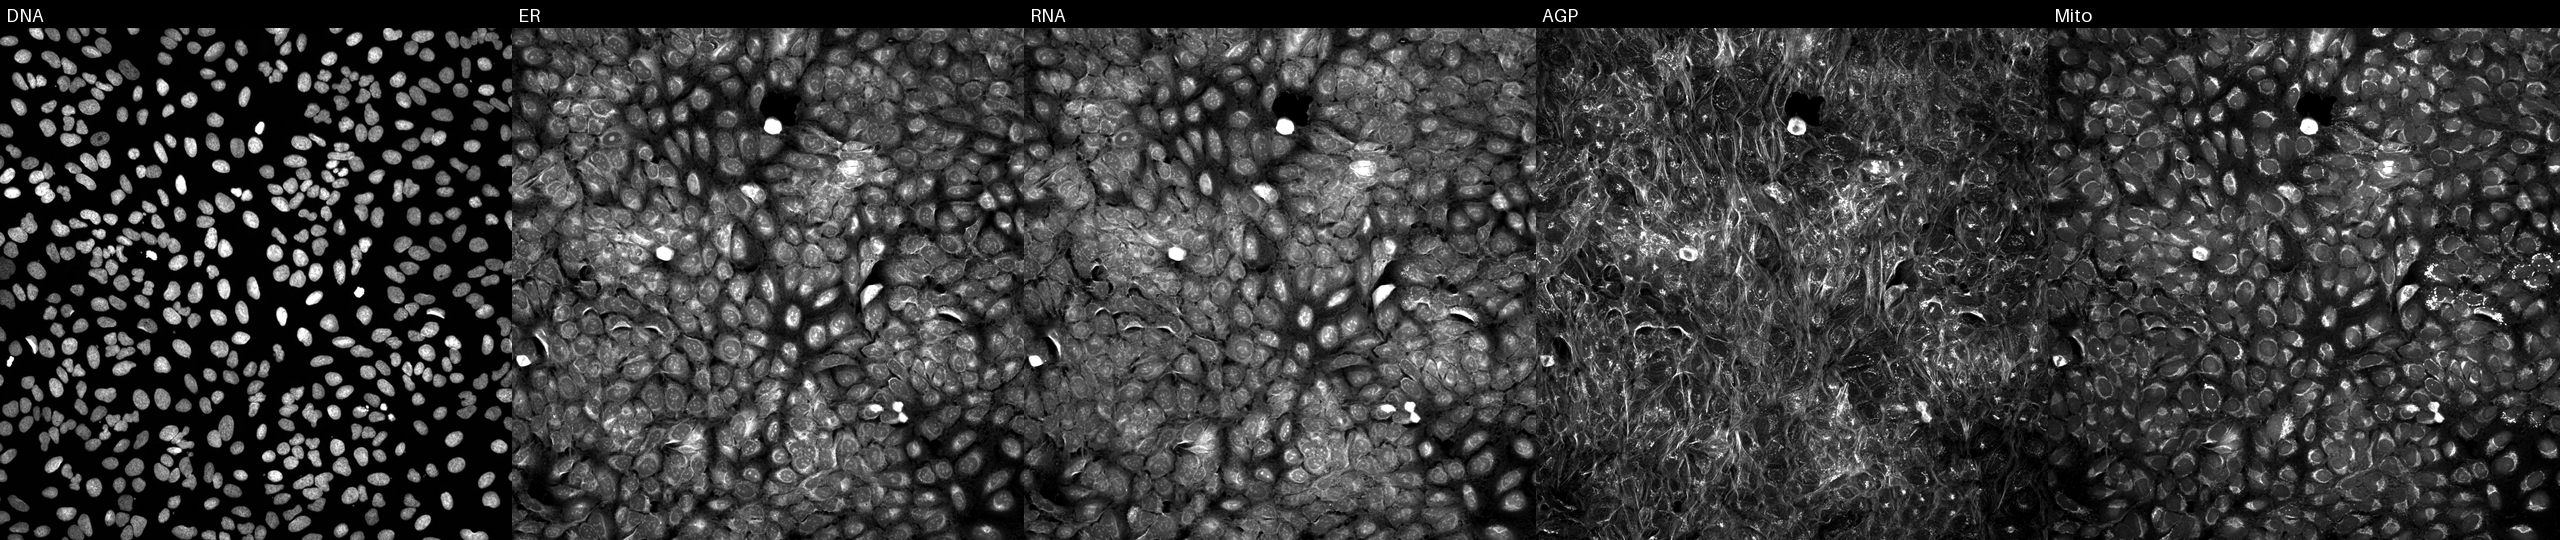
This image strip shows the five Cell Painting channels for a single field of U2OS cells treated with a small-molecule compound (InChIKey NEMHKCNXXRQYRF-UHFFFAOYSA-N). The five panels, left to right, show Hoechst 33342, concanavalin A, SYTO 14, phalloidin and WGA, MitoTracker.